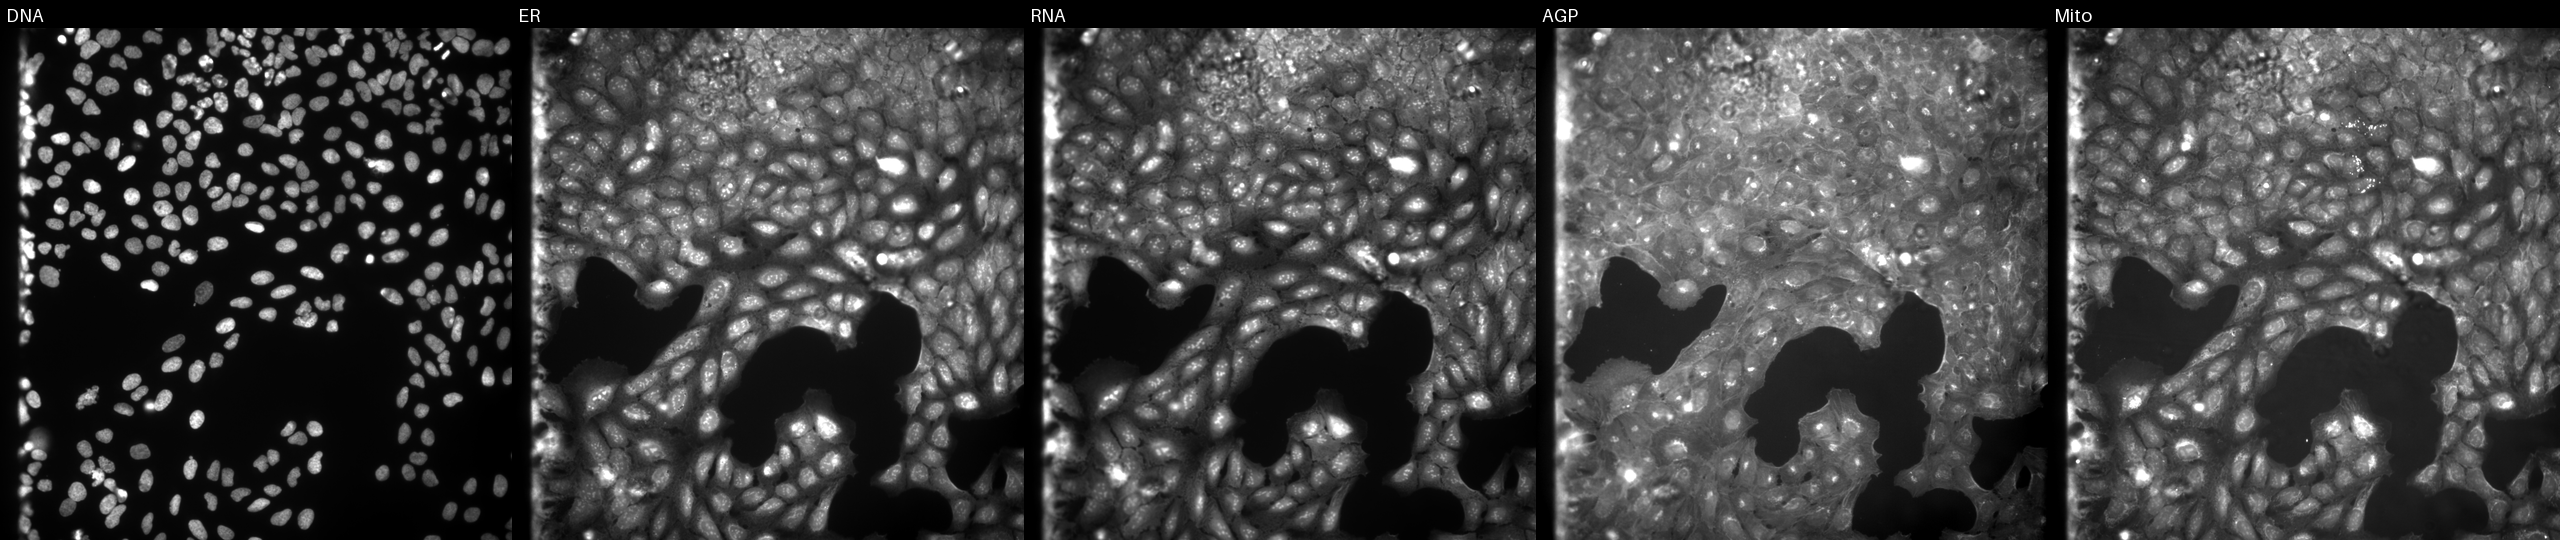
JUMP Cell Painting — COMPOUND plate. U2OS cells perturbed with a small-molecule compound (InChIKey SWYQYBCSRUINMF-UHFFFAOYSA-N) [SMILES: Cc1ccccc1OCC(O)Cn1c(=N)[nH]c2c1c(=O)n(C)c(=O)n2C]. Channels (left→right): Hoechst 33342, concanavalin A, SYTO 14, phalloidin and WGA, MitoTracker.